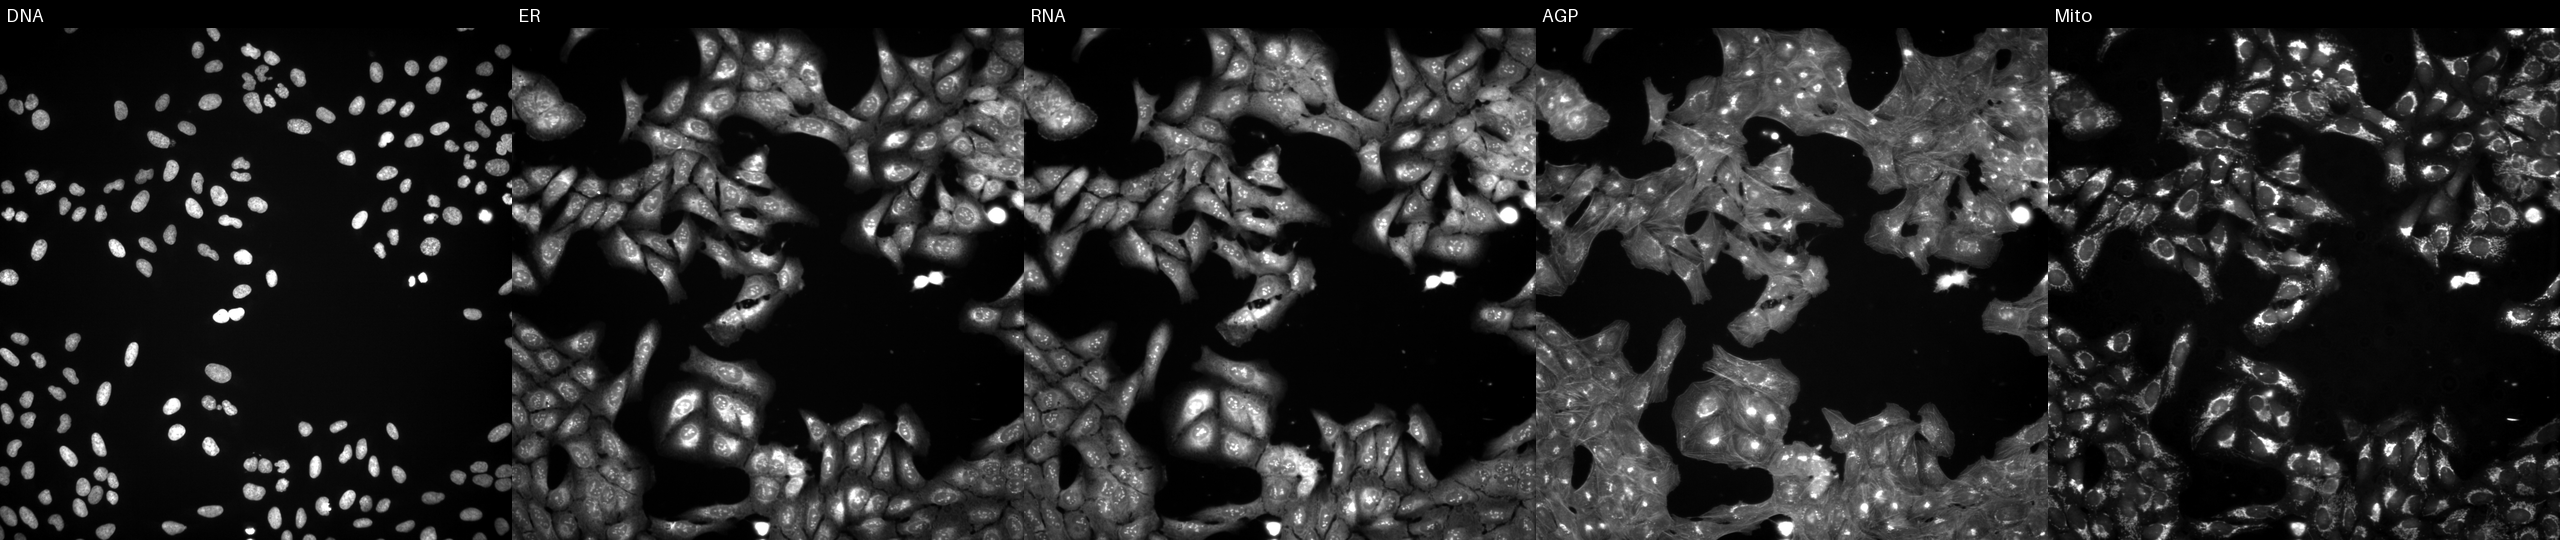
U2OS cells, Cell Painting assay, exposed to a small-molecule compound (InChIKey MVCQKIKWYUURMU-UHFFFAOYSA-N) (JUMP id JCP2022_056730). Panels show, left to right, DNA, ER, RNA, AGP, and Mito. Each panel is percentile-stretched 16-bit fluorescence.